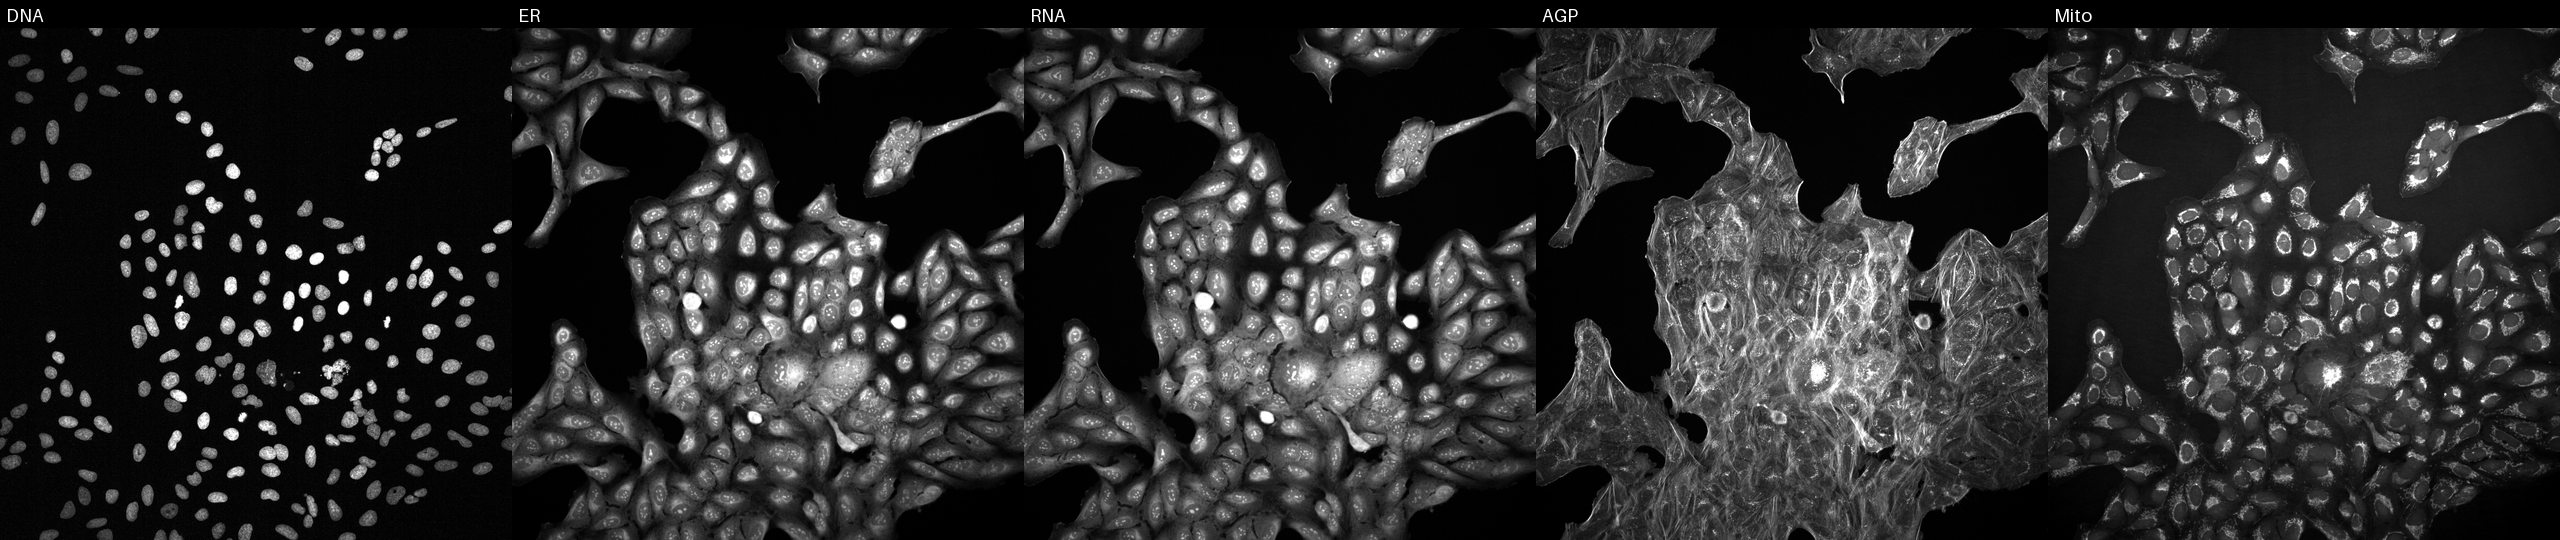
Five-channel Cell Painting image of U2OS cells perturbed with a small-molecule compound (InChIKey FHPOTBQOUBMMCI-UHFFFAOYSA-N) [SMILES: FCc1ccc(OCCOc2ccc(Cl)cc2Cl)c(Cl)n1] (JUMP id JCP2022_020718). The five panels, left to right, show DNA, ER, RNA, AGP, and Mito.